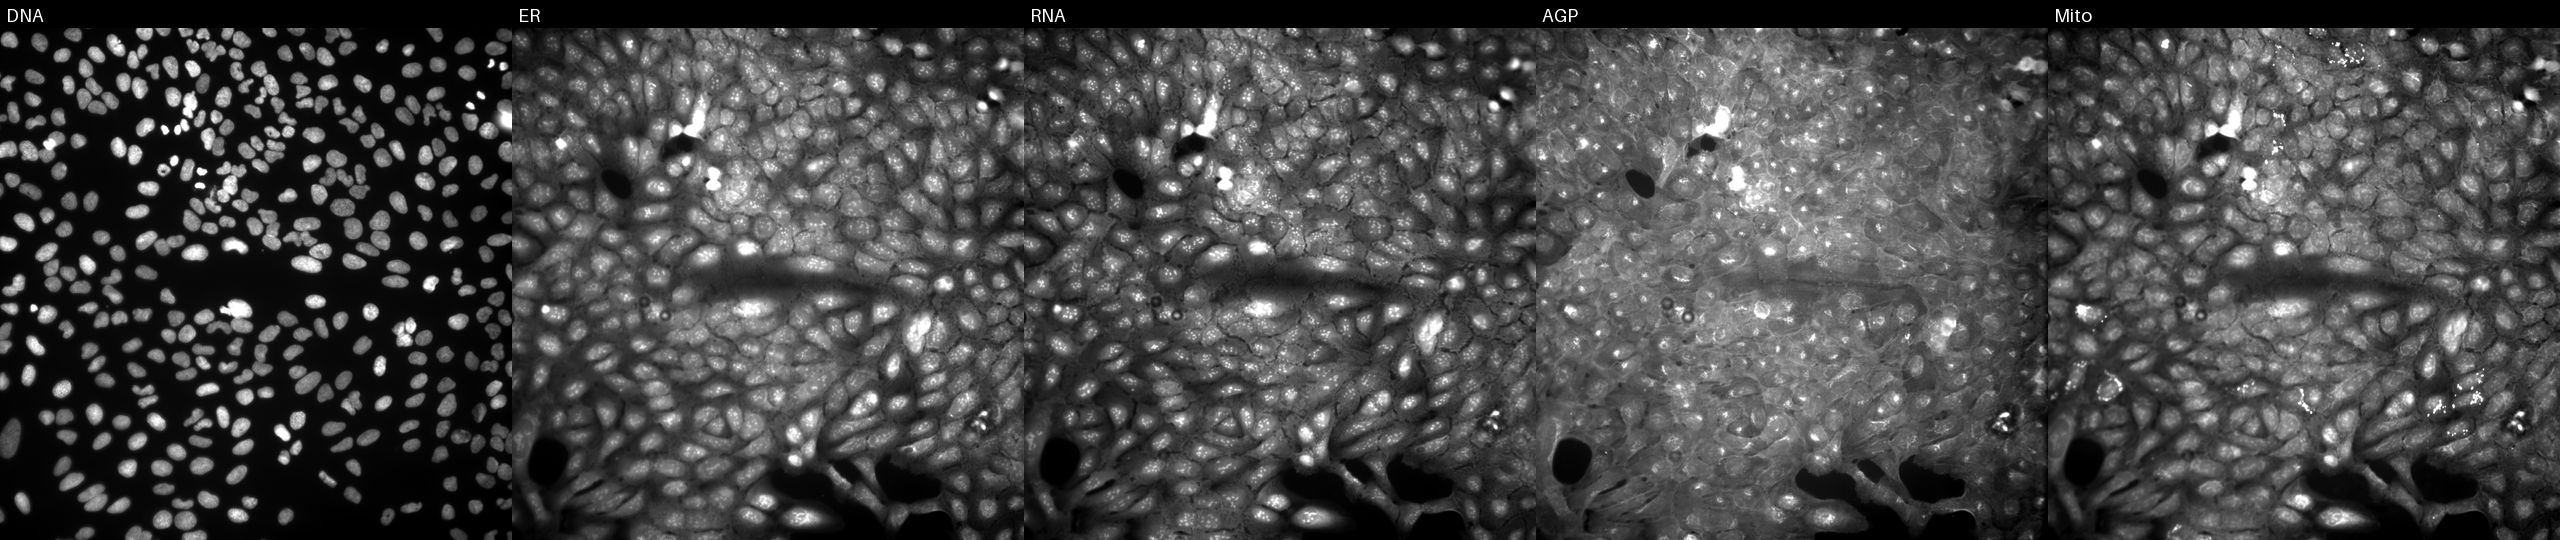
From left to right: DNA, ER, RNA, AGP, and Mito. U2OS osteosarcoma cells exposed to a small-molecule compound (InChIKey RNILNDPDKSBATK-UHFFFAOYSA-N) [SMILES: CCN(C(=O)c1c([N+](=O)[O-])cnn1C)c1ccccc1] (JUMP id JCP2022_079495). Cell Painting assay, JUMP-CP dataset. Source 9, plate GR00003382, well C40.